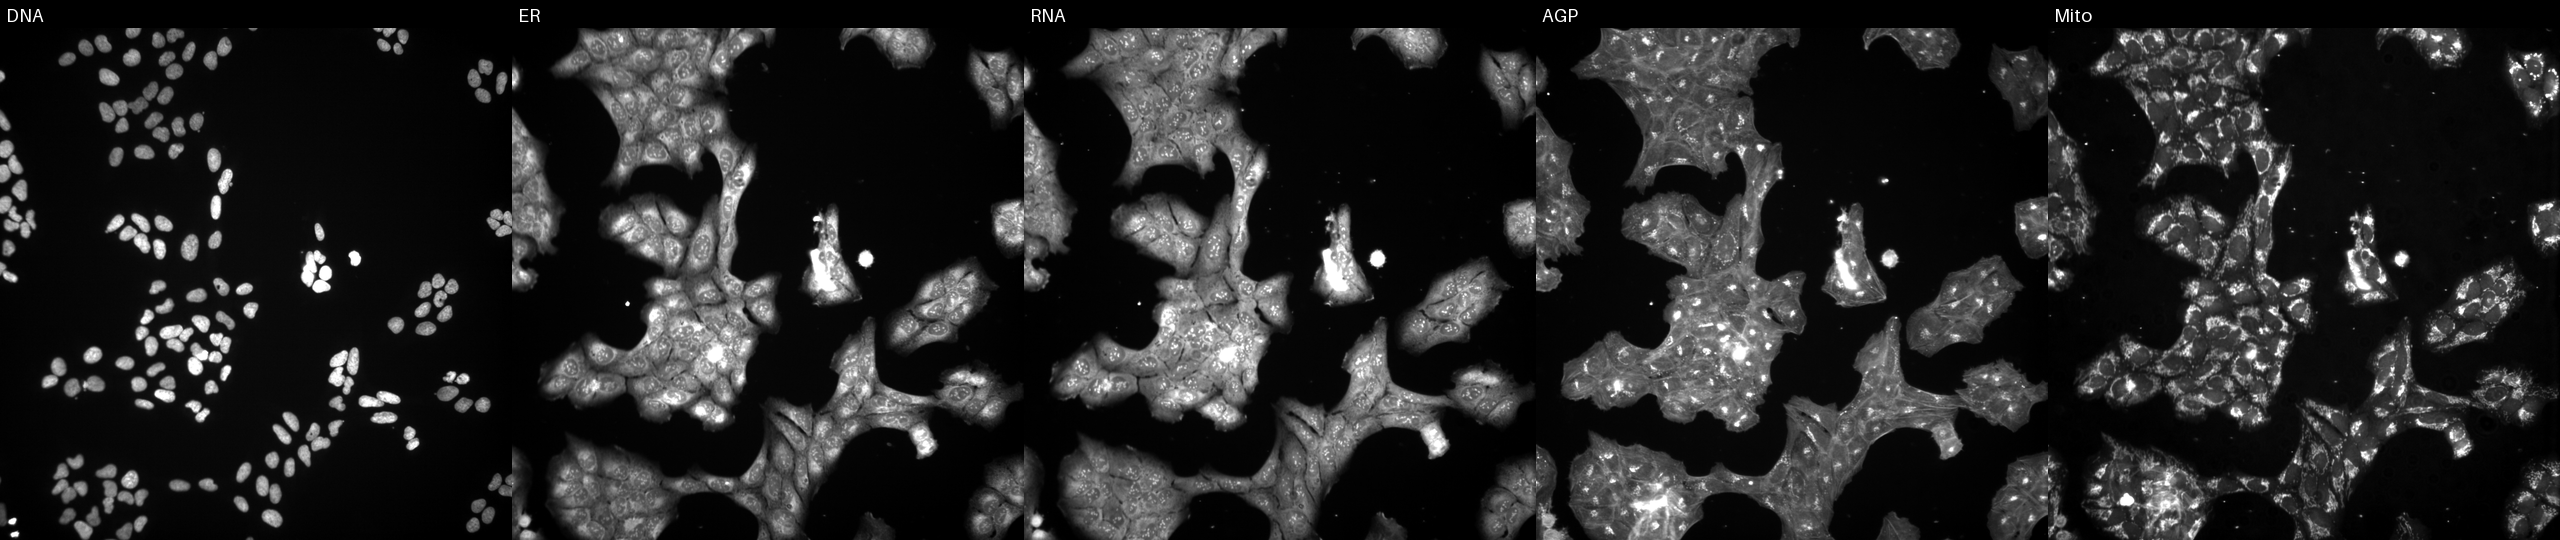
Five-channel Cell Painting image of U2OS cells exposed to a small-molecule compound (InChIKey NBTNHSGBRGTFJS-UHFFFAOYSA-N) (JUMP id JCP2022_057971). The five panels, left to right, show DNA, ER, RNA, AGP, and Mito.